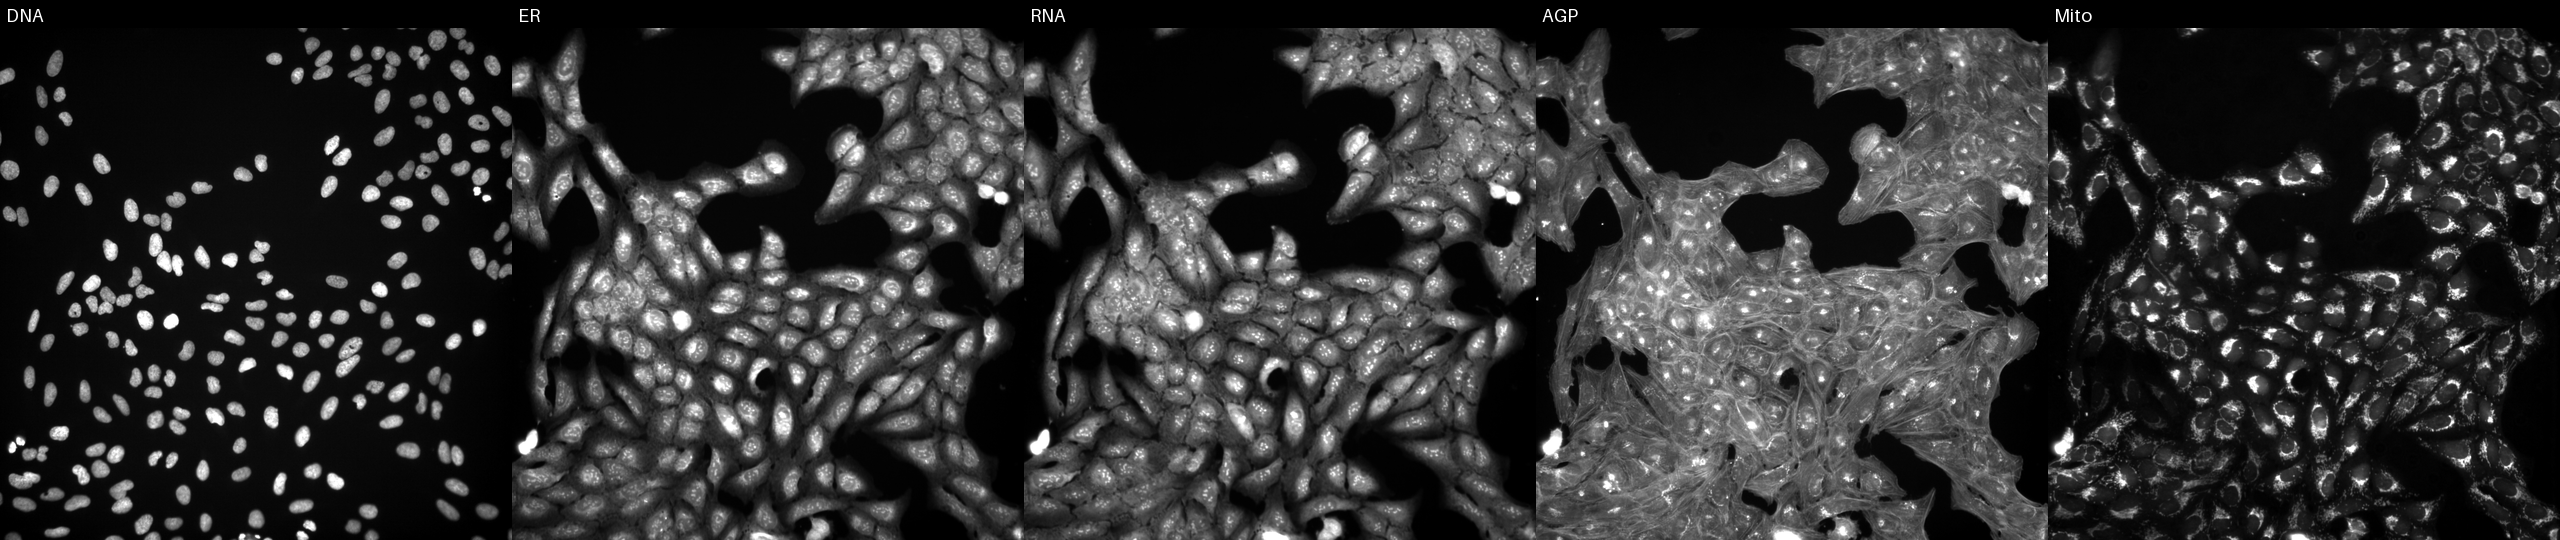
High-content fluorescence microscopy (Cell Painting). Cell line: U2OS. Perturbation: perturbed with a small-molecule compound (InChIKey LPAHKJMGDSJDRG-UHFFFAOYSA-N). Channels (left→right): Hoechst 33342, concanavalin A, SYTO 14, phalloidin and WGA, MitoTracker.